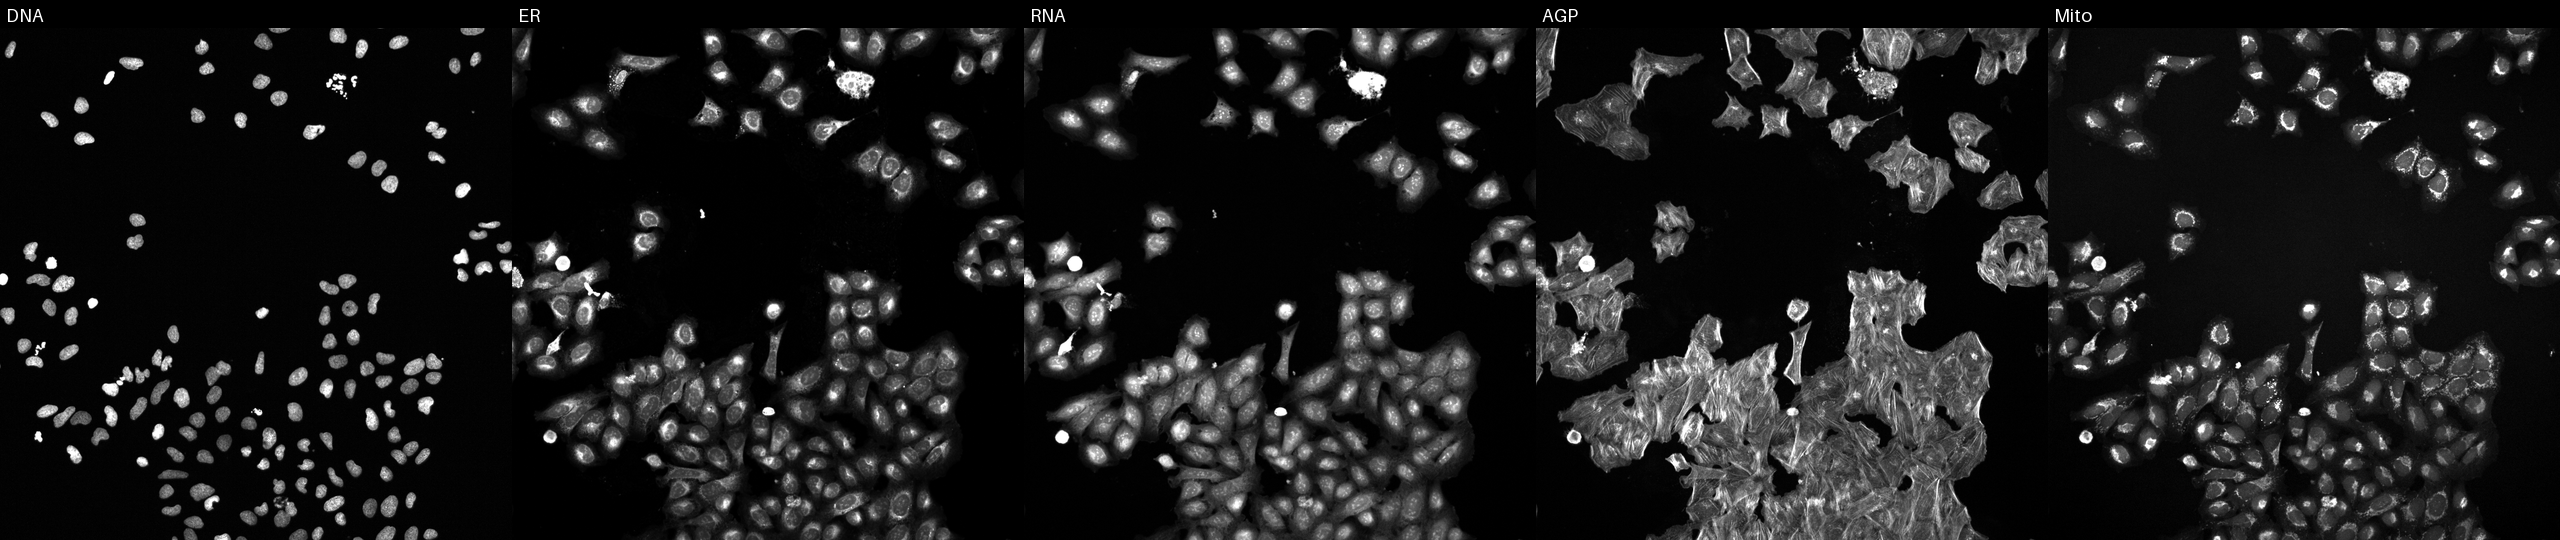
Channels (left→right): DNA, ER, RNA, AGP, and Mito. U2OS osteosarcoma cells treated with NVS-PAK1-1 (positive-control compound) (JUMP id JCP2022_064022). Cell Painting assay, JUMP-CP dataset.